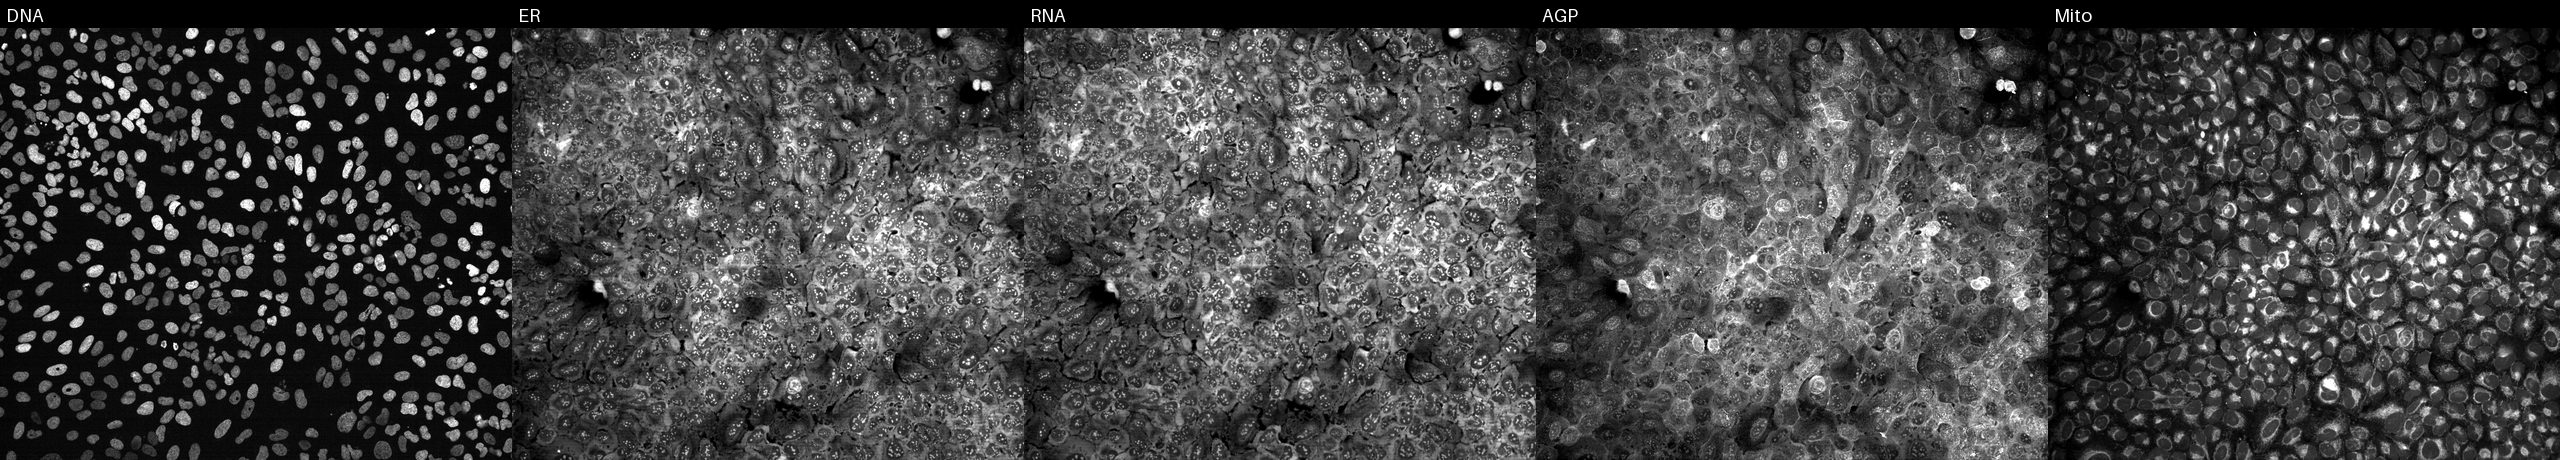
Five-channel Cell Painting image of U2OS cells following CRISPR knockout of ADI1. Panels show, left to right, DNA, ER, RNA, AGP, and Mito.